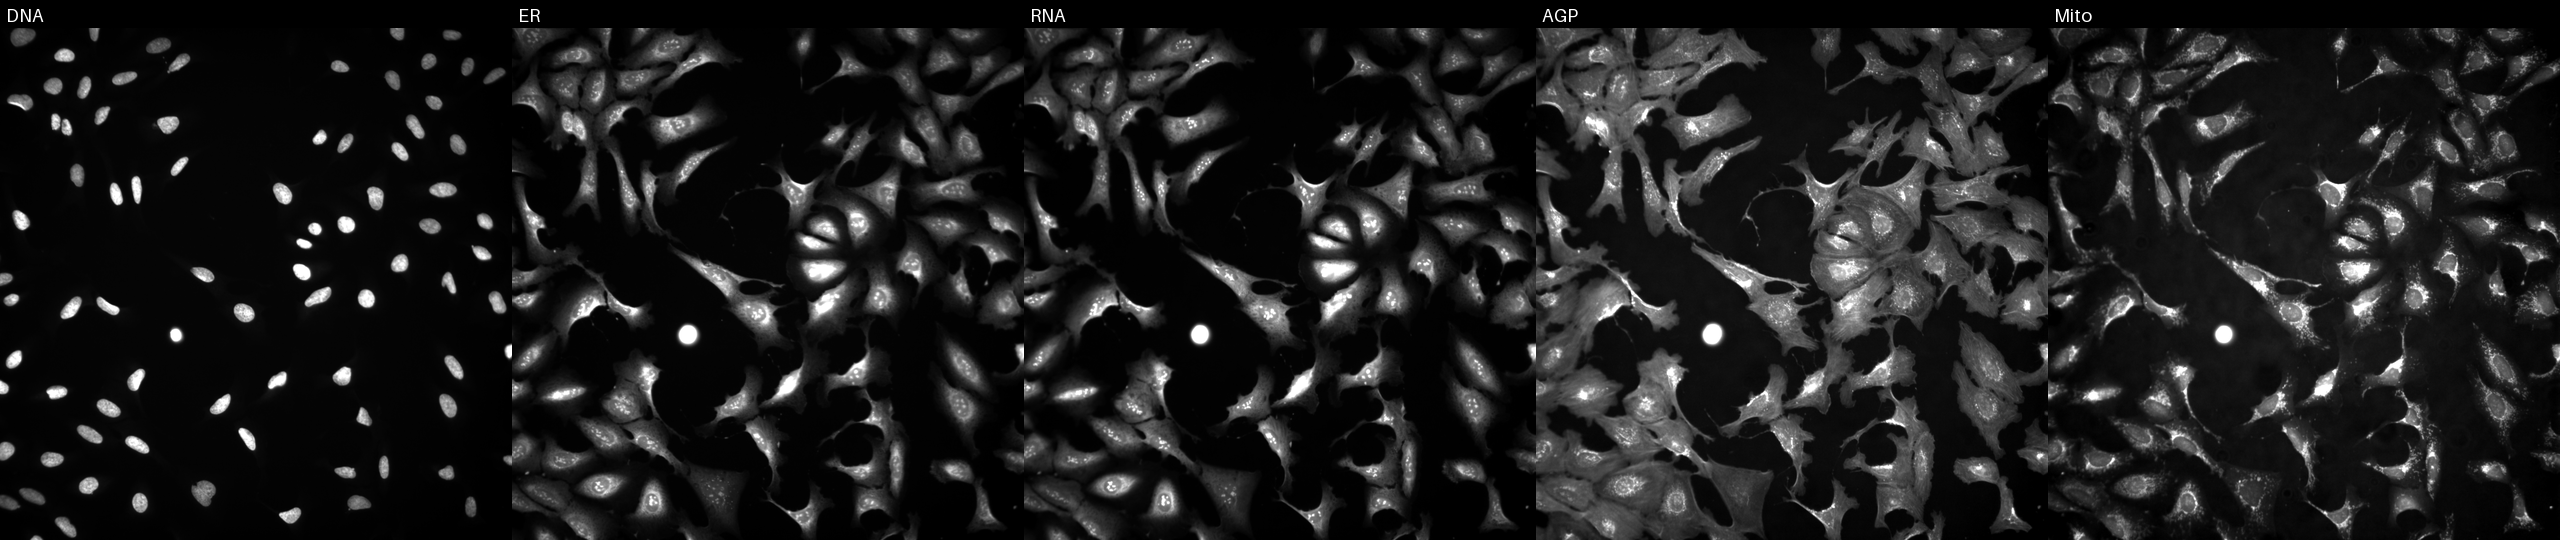
High-content fluorescence microscopy (Cell Painting). Cell line: U2OS. Perturbation: with DYRK4 overexpressed (ORF). From left to right: Hoechst 33342, concanavalin A, SYTO 14, phalloidin and WGA, MitoTracker. Source 4, plate BR00123945, well J21.